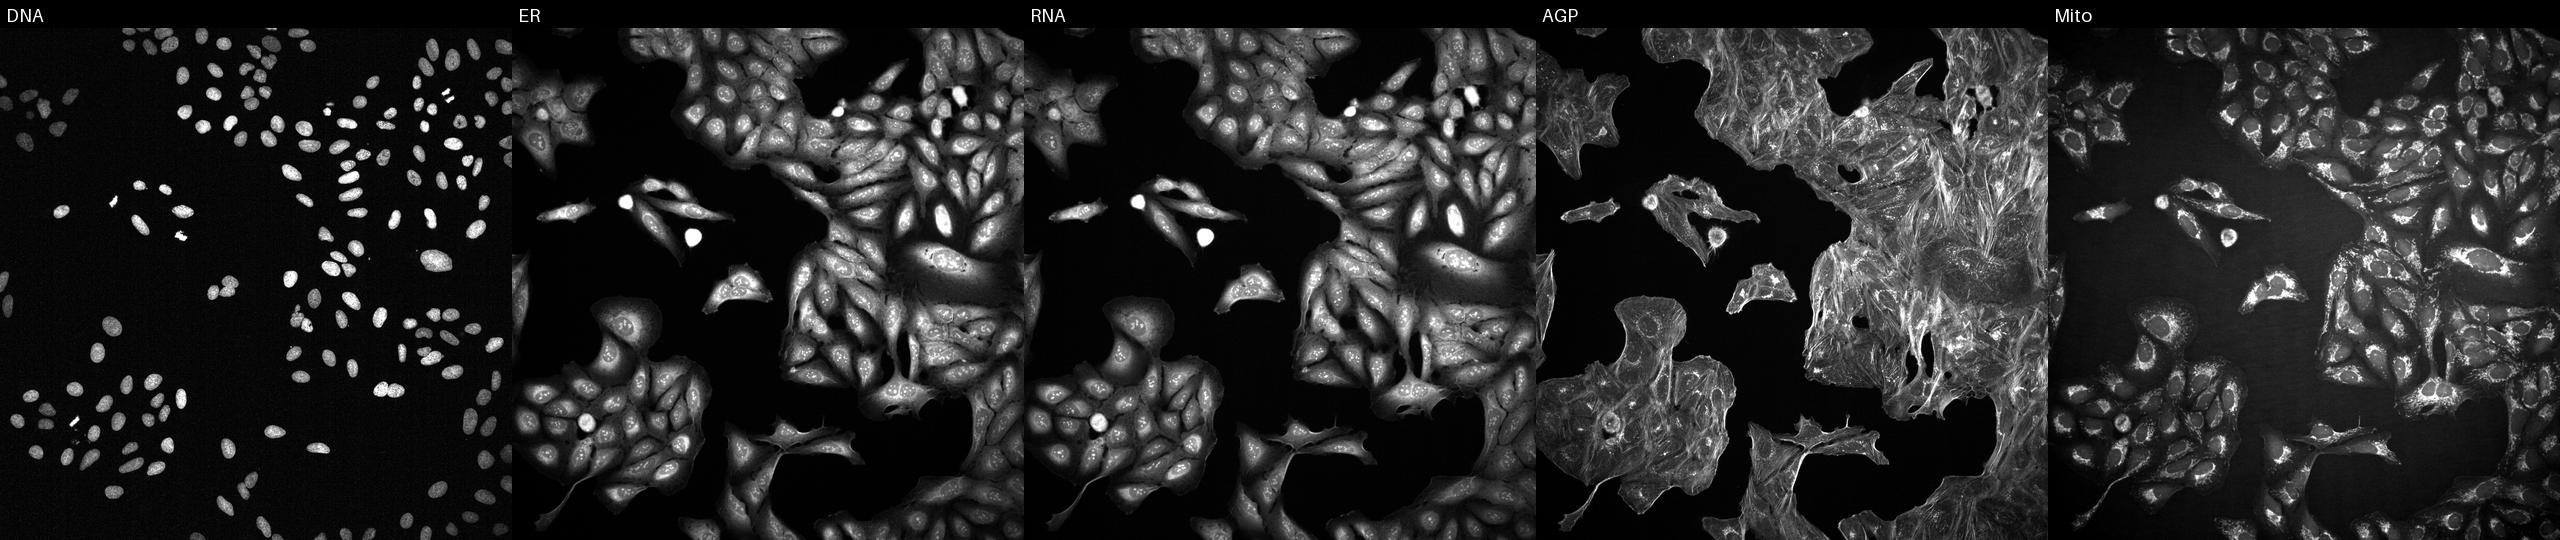
U2OS cells, Cell Painting assay, perturbed with a small-molecule compound (InChIKey GYYRMJMXXLJZAB-UHFFFAOYSA-N). Panels show, left to right, Hoechst 33342, concanavalin A, SYTO 14, phalloidin and WGA, MitoTracker. Each panel is percentile-stretched 16-bit fluorescence. Source 2, plate 1053599503, well E16.